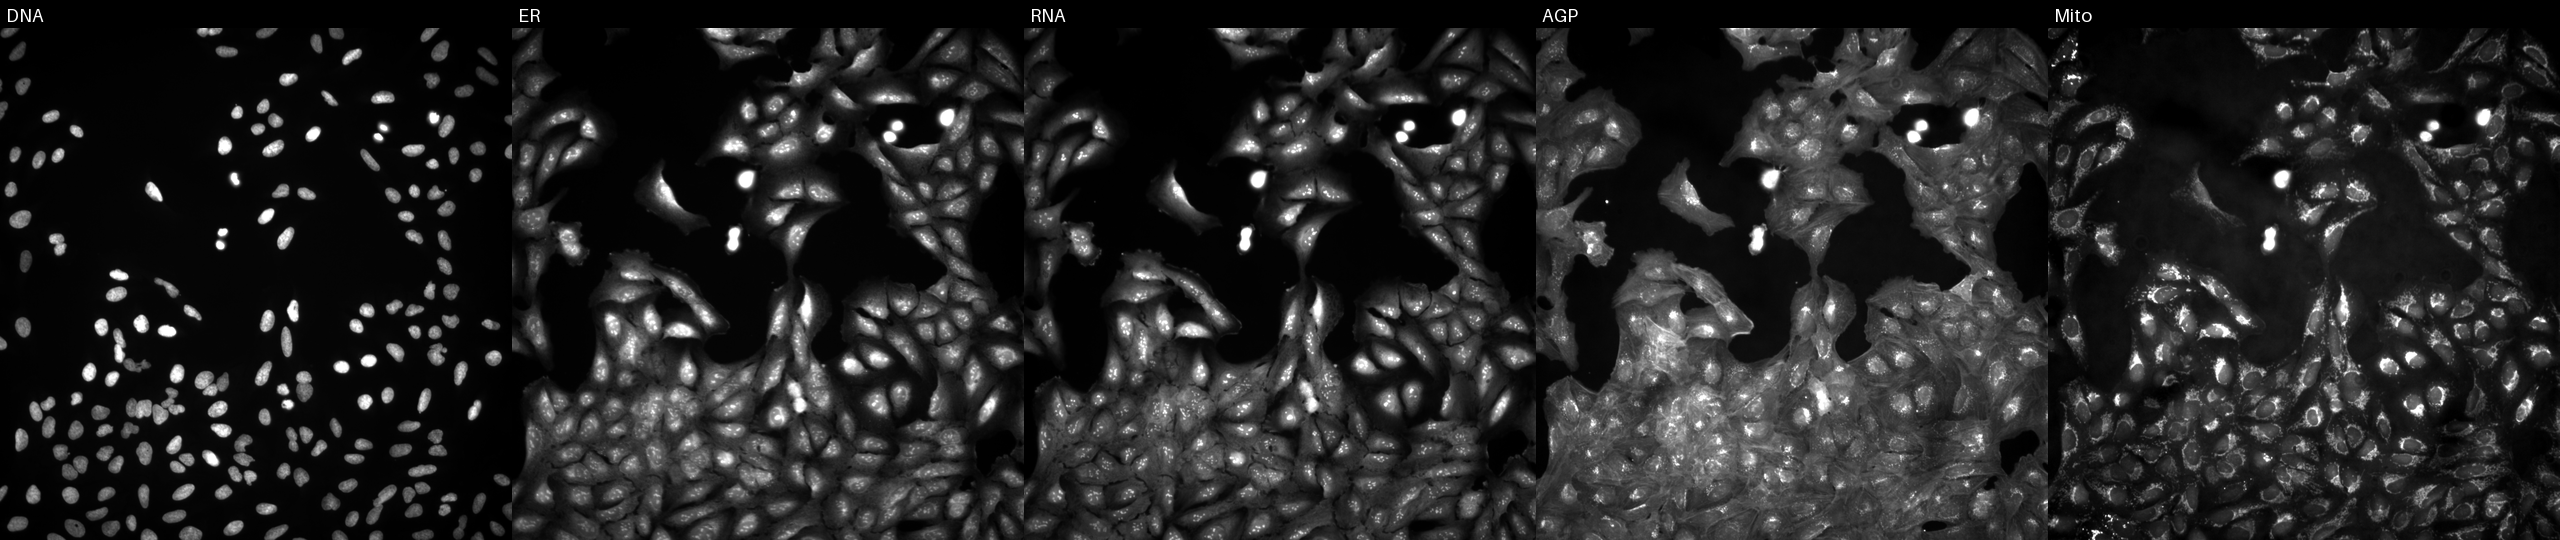
JUMP Cell Painting — ORF plate. U2OS cells untreated (empty-well control). Channels (left→right): DNA (nuclei); ER (endoplasmic reticulum); RNA (nucleoli and cytoplasmic RNA); AGP (actin cytoskeleton, Golgi, and plasma membrane); Mito (mitochondria). Source 4, plate BR00123946, well N05.